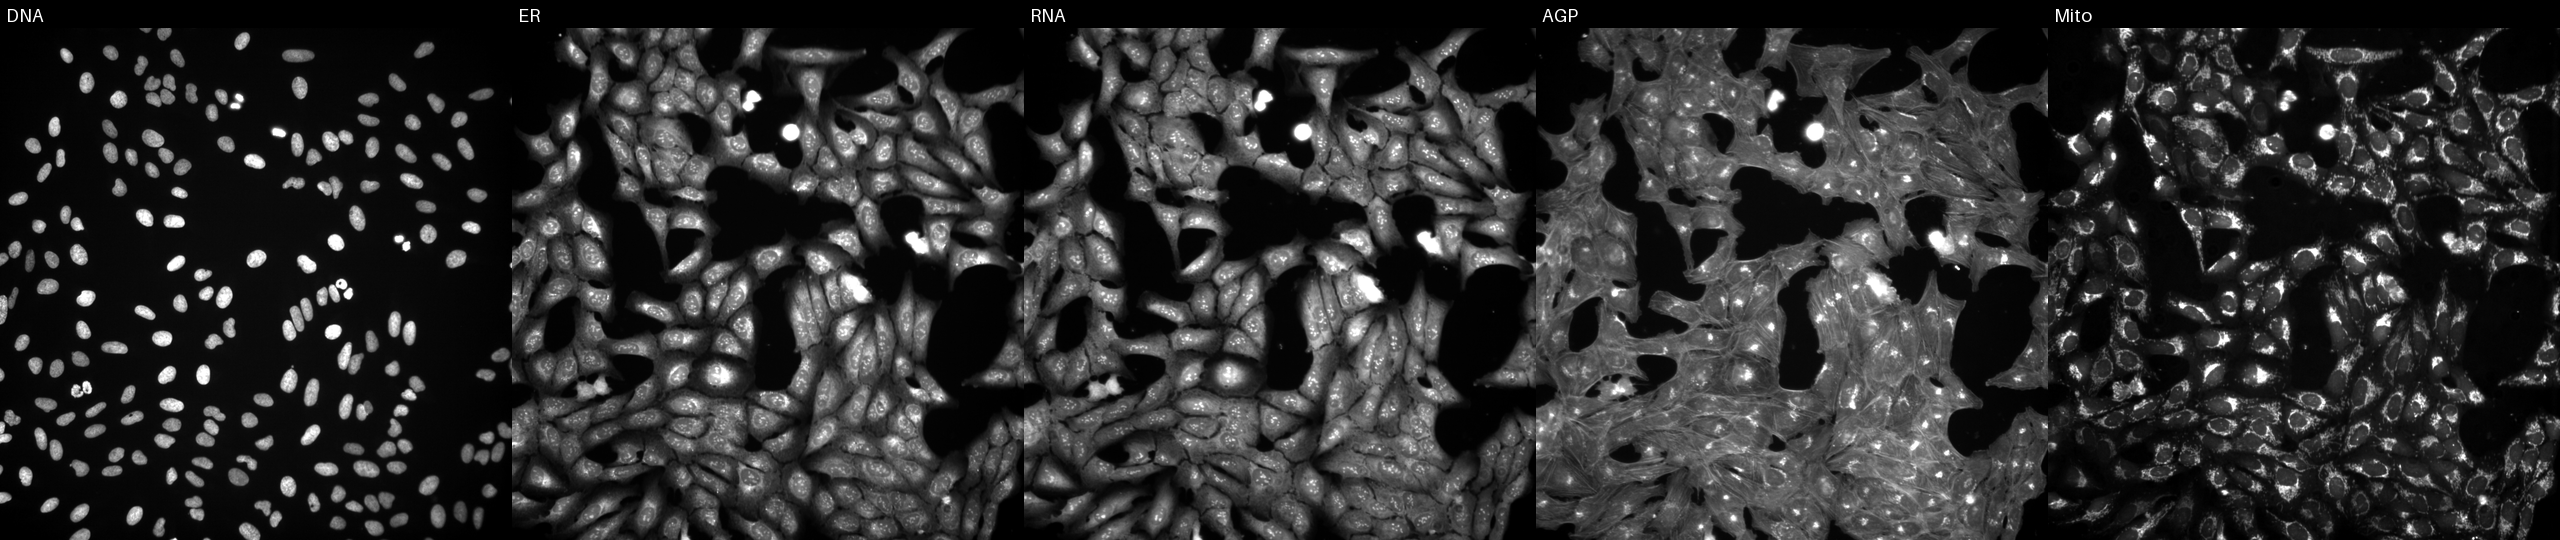
High-content fluorescence microscopy (Cell Painting). Cell line: U2OS. Perturbation: exposed to a small-molecule compound (InChIKey LUCWHOSVEZMKHT-UHFFFAOYSA-N). From left to right: Hoechst 33342, concanavalin A, SYTO 14, phalloidin and WGA, MitoTracker.